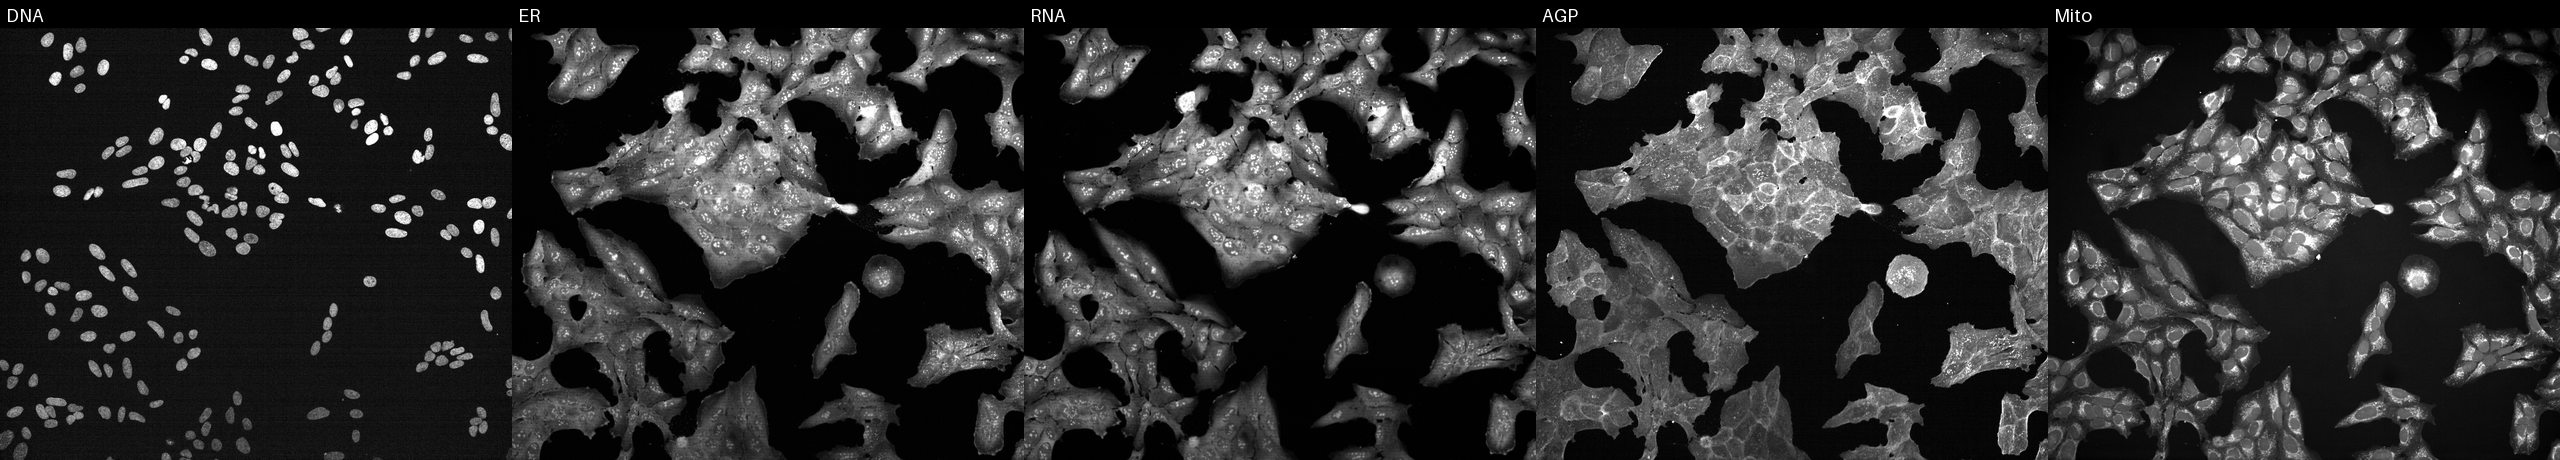
Channels (left→right): Hoechst 33342, concanavalin A, SYTO 14, phalloidin and WGA, MitoTracker. U2OS osteosarcoma cells exposed to a small-molecule compound (InChIKey BLVQHYHDYFTPDV-UHFFFAOYSA-N) (JUMP id JCP2022_007175). Cell Painting assay, JUMP-CP dataset. Source 7, plate CP3-SC1-25, well N04.